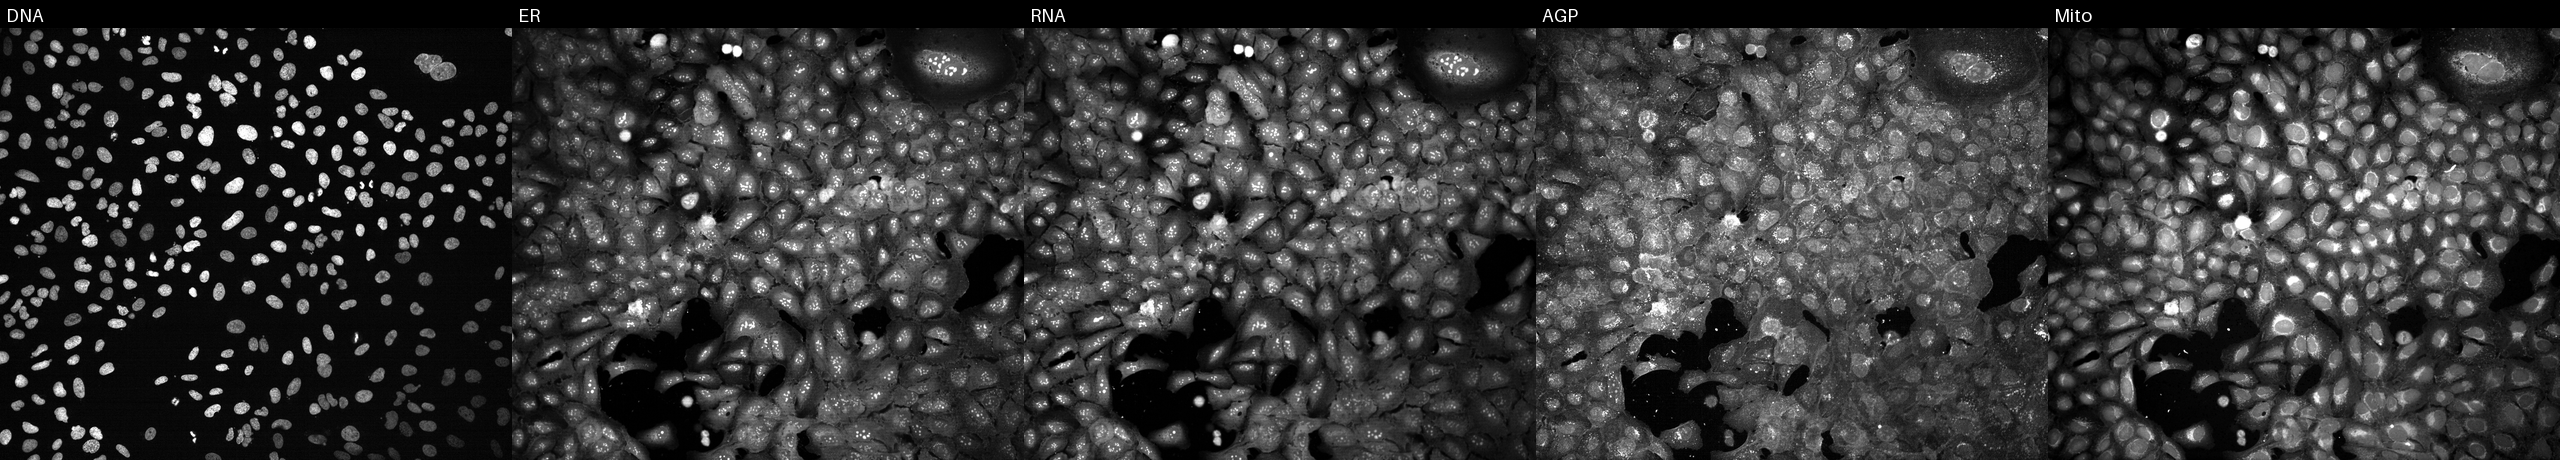
U2OS cells, Cell Painting assay, CRISPR-edited to disrupt NMNAT2. Channels (left→right): DNA, ER, RNA, AGP, and Mito. Each panel is percentile-stretched 16-bit fluorescence.